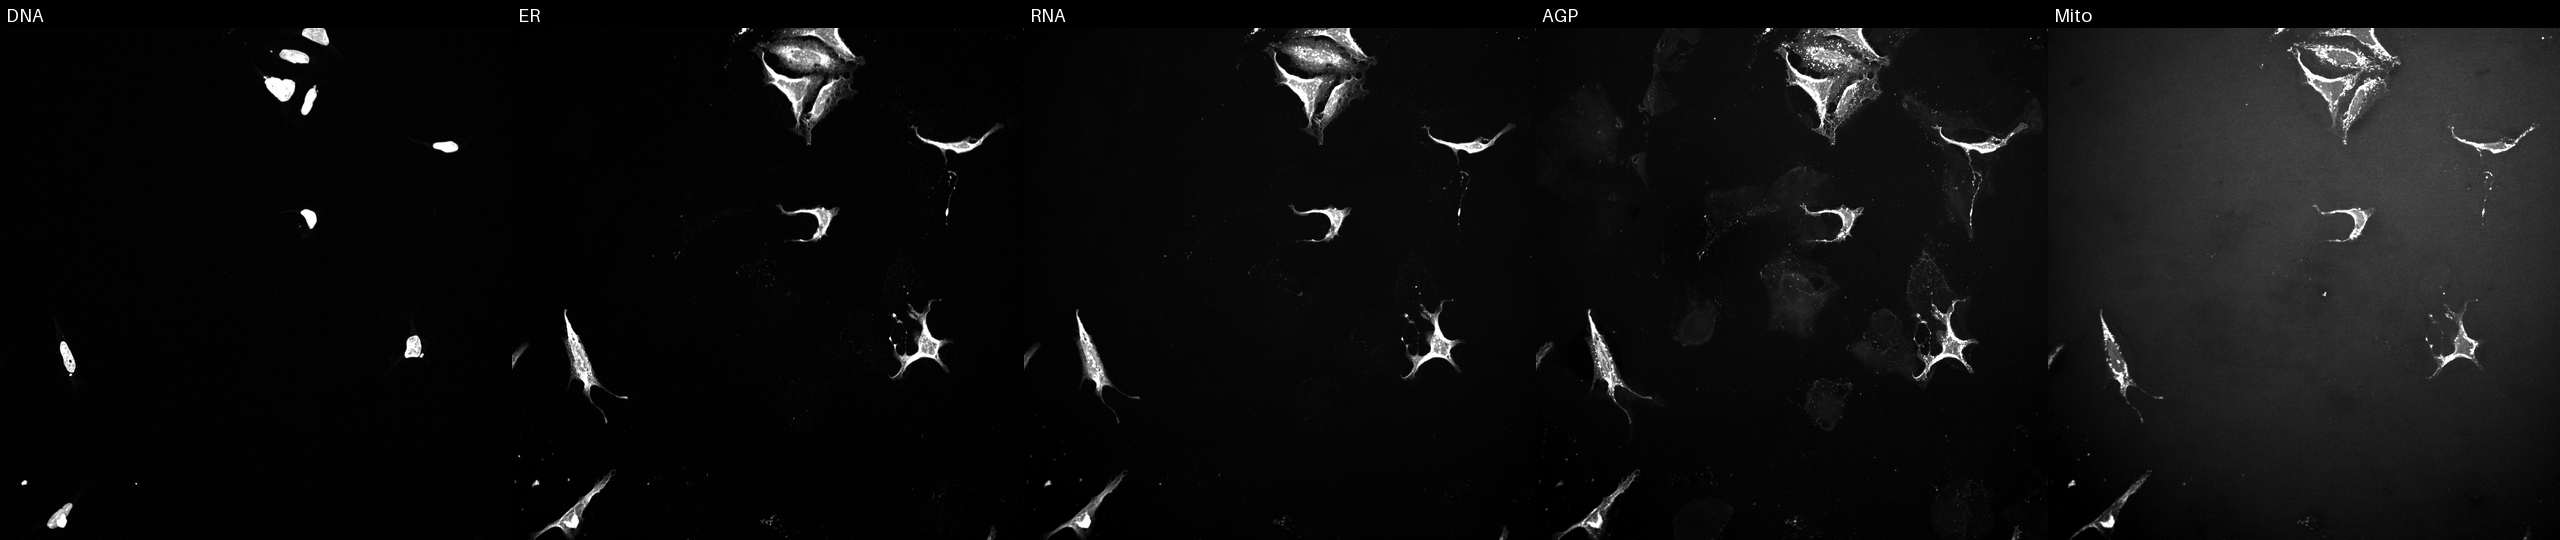
Panels show, left to right, DNA (nuclei); ER (endoplasmic reticulum); RNA (nucleoli and cytoplasmic RNA); AGP (actin cytoskeleton, Golgi, and plasma membrane); Mito (mitochondria). U2OS osteosarcoma cells perturbed with a small-molecule compound (JUMP id JCP2022_054601). Cell Painting assay, JUMP-CP dataset. Source 10, plate Dest210803-153958, well C11.